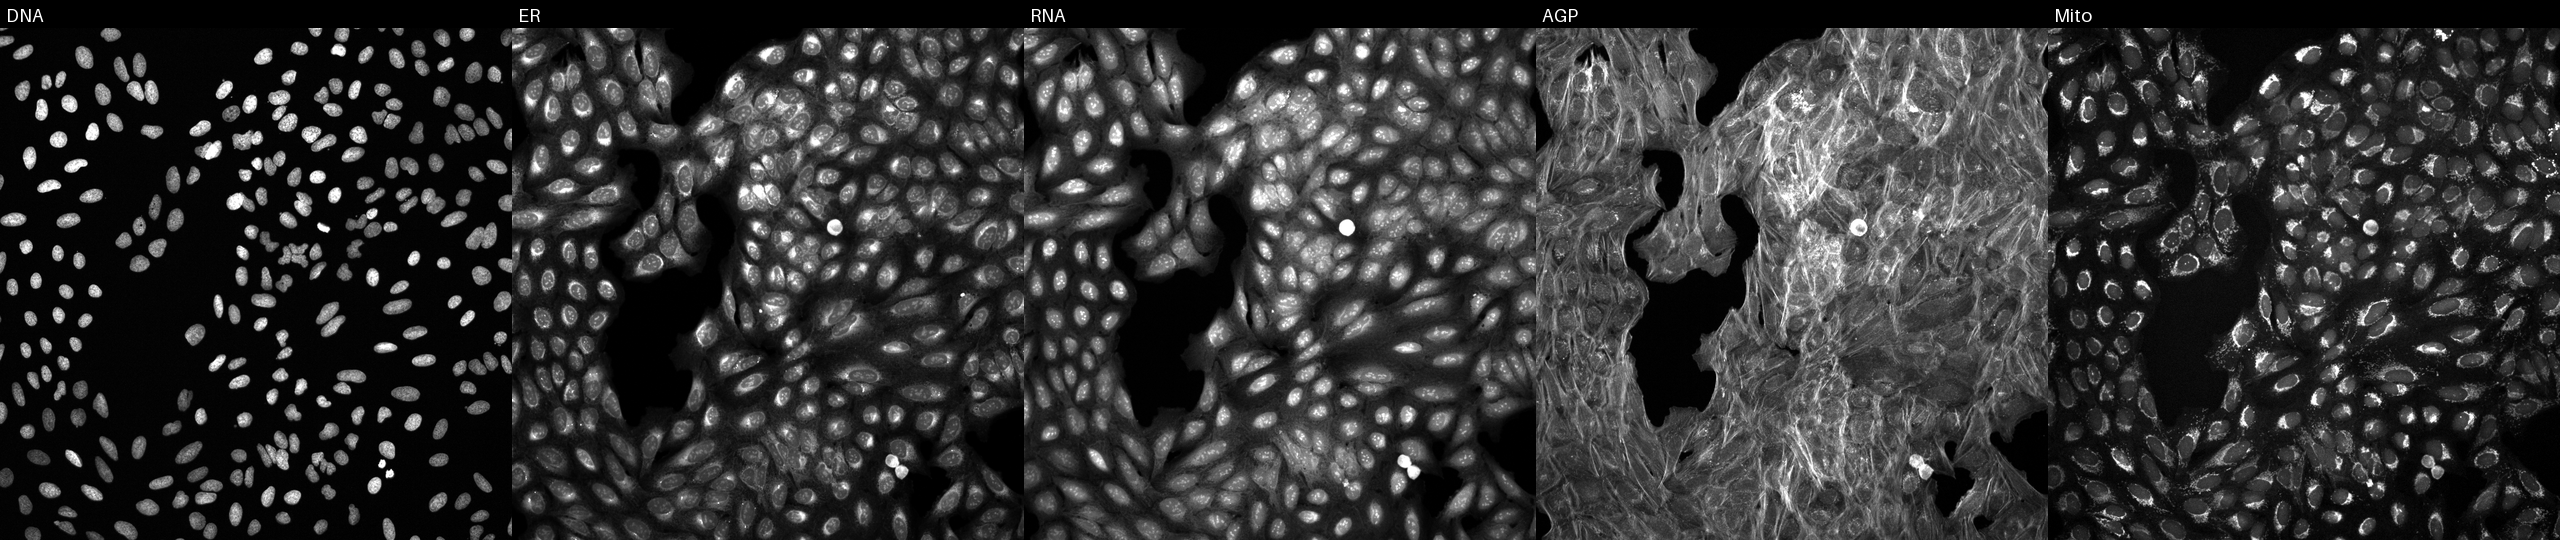
JUMP Cell Painting — TARGET2 plate. U2OS cells perturbed with a small-molecule compound (InChIKey HFYPTENHTPNXGP-UHFFFAOYSA-N). Panels show, left to right, DNA, ER, RNA, AGP, and Mito.